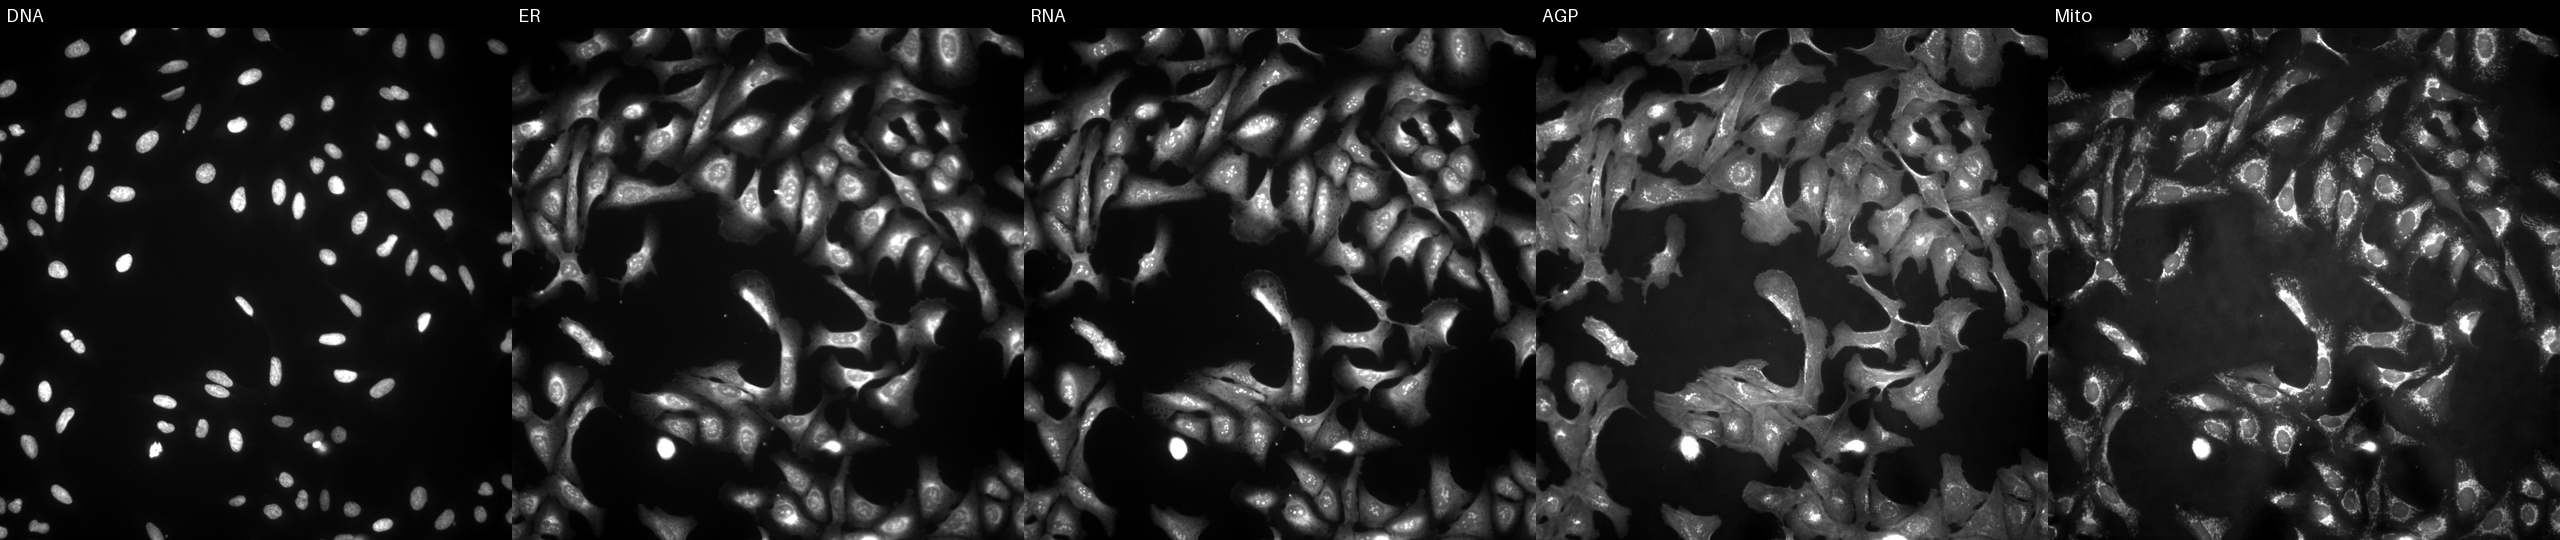
This image strip shows the five Cell Painting channels for a single field of U2OS cells transduced with an ORF construct for ALDH1A2 (JUMP id JCP2022_906838). Panels show, left to right, DNA (nuclei); ER (endoplasmic reticulum); RNA (nucleoli and cytoplasmic RNA); AGP (actin cytoskeleton, Golgi, and plasma membrane); Mito (mitochondria).